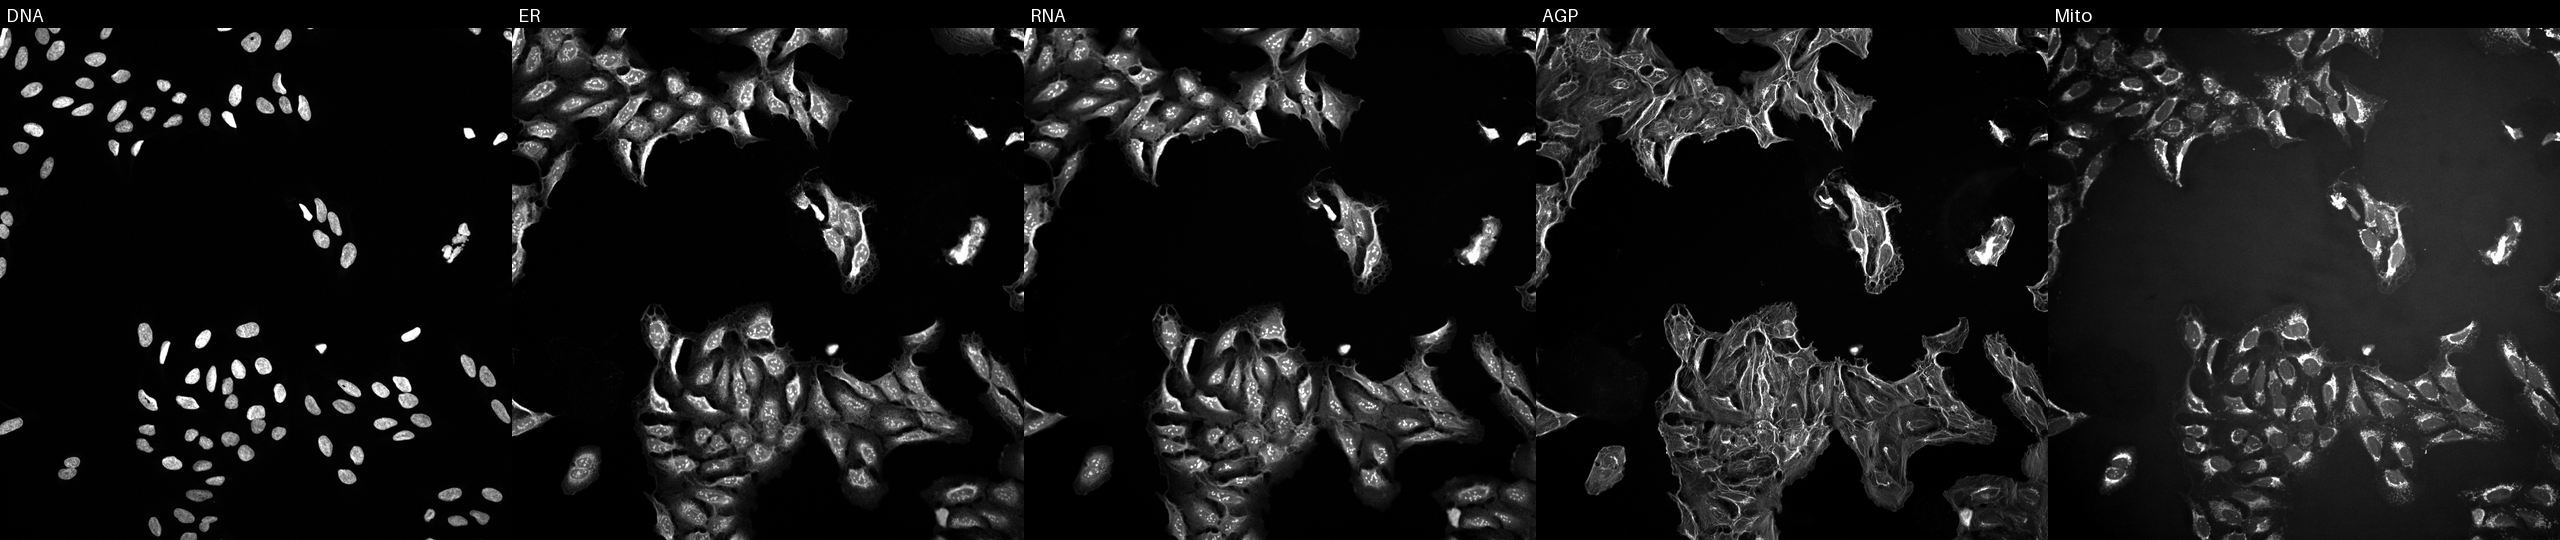
U2OS cells, Cell Painting assay, perturbed with a small-molecule compound (InChIKey NQDJXKOVJZTUJA-UHFFFAOYSA-N). Panels show, left to right, DNA (nuclei); ER (endoplasmic reticulum); RNA (nucleoli and cytoplasmic RNA); AGP (actin cytoskeleton, Golgi, and plasma membrane); Mito (mitochondria). Each panel is percentile-stretched 16-bit fluorescence.